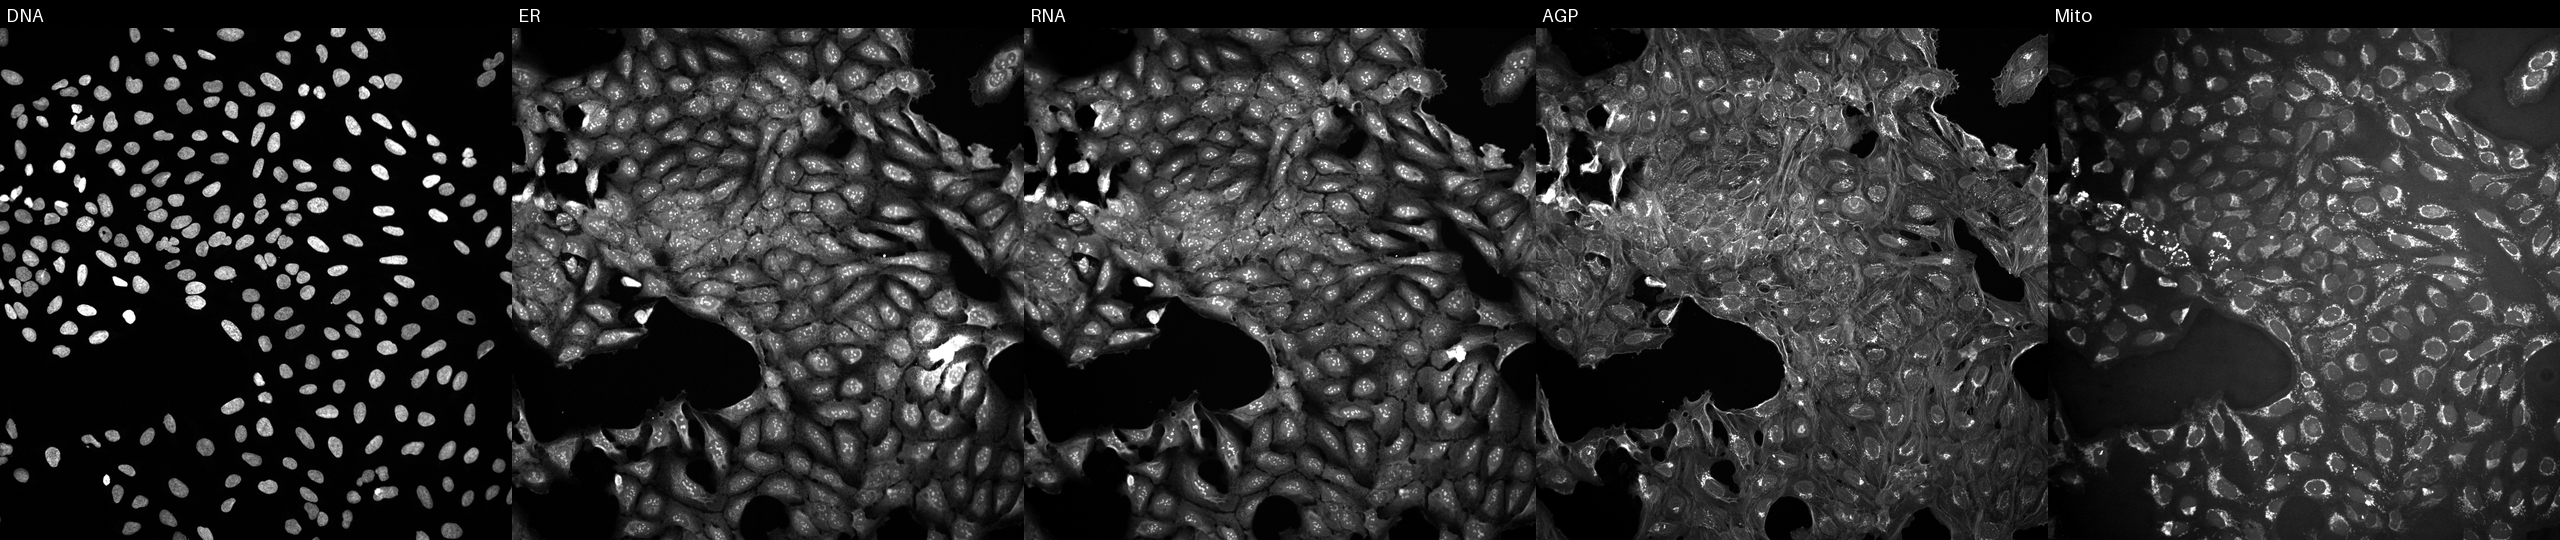
Channels (left→right): DNA, ER, RNA, AGP, and Mito. U2OS osteosarcoma cells exposed to a small-molecule compound (InChIKey NMYZWOBMMAIJOS-UHFFFAOYSA-N) [SMILES: O=S(=O)(N=c1[nH]c2ccccc2nc1N1CCN(c2ccccn2)CC1)c1ccc(Cl)cc1]. Cell Painting assay, JUMP-CP dataset.